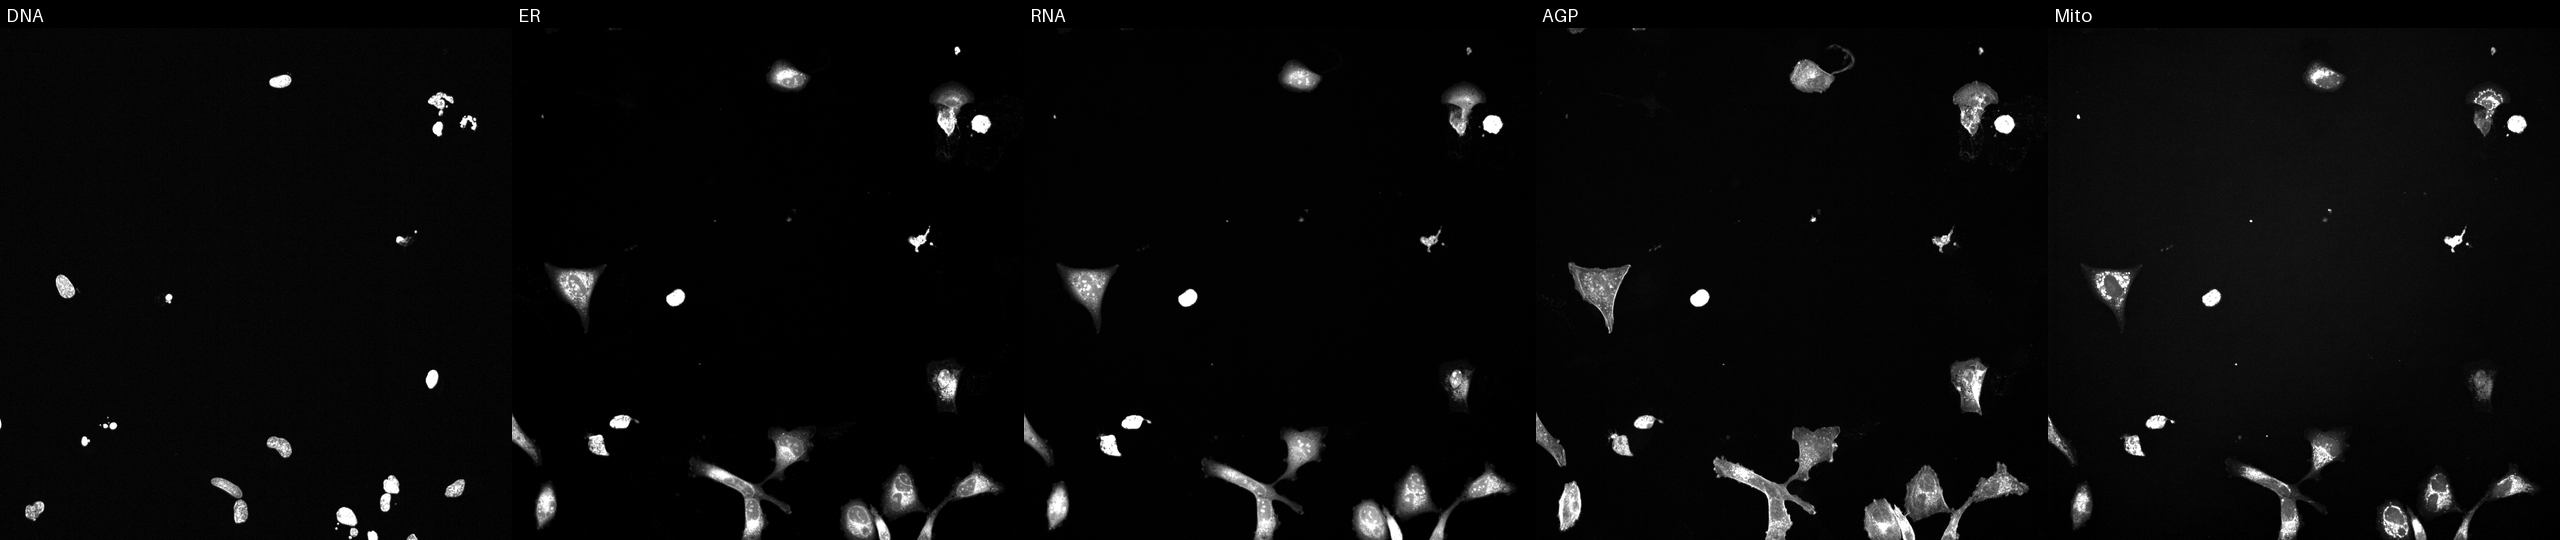
Five-channel Cell Painting image of U2OS cells perturbed with a small-molecule compound (InChIKey XQVVPGYIWAGRNI-UHFFFAOYSA-N) [SMILES: CCC1C(=O)N(C)c2c[nH]c(=Nc3ccc(C(=O)NC4CCN(C)CC4)cc3OC)nc2N1C1CCCC1]. From left to right: Hoechst 33342, concanavalin A, SYTO 14, phalloidin and WGA, MitoTracker. Source 6, plate 110000293081, well D07.